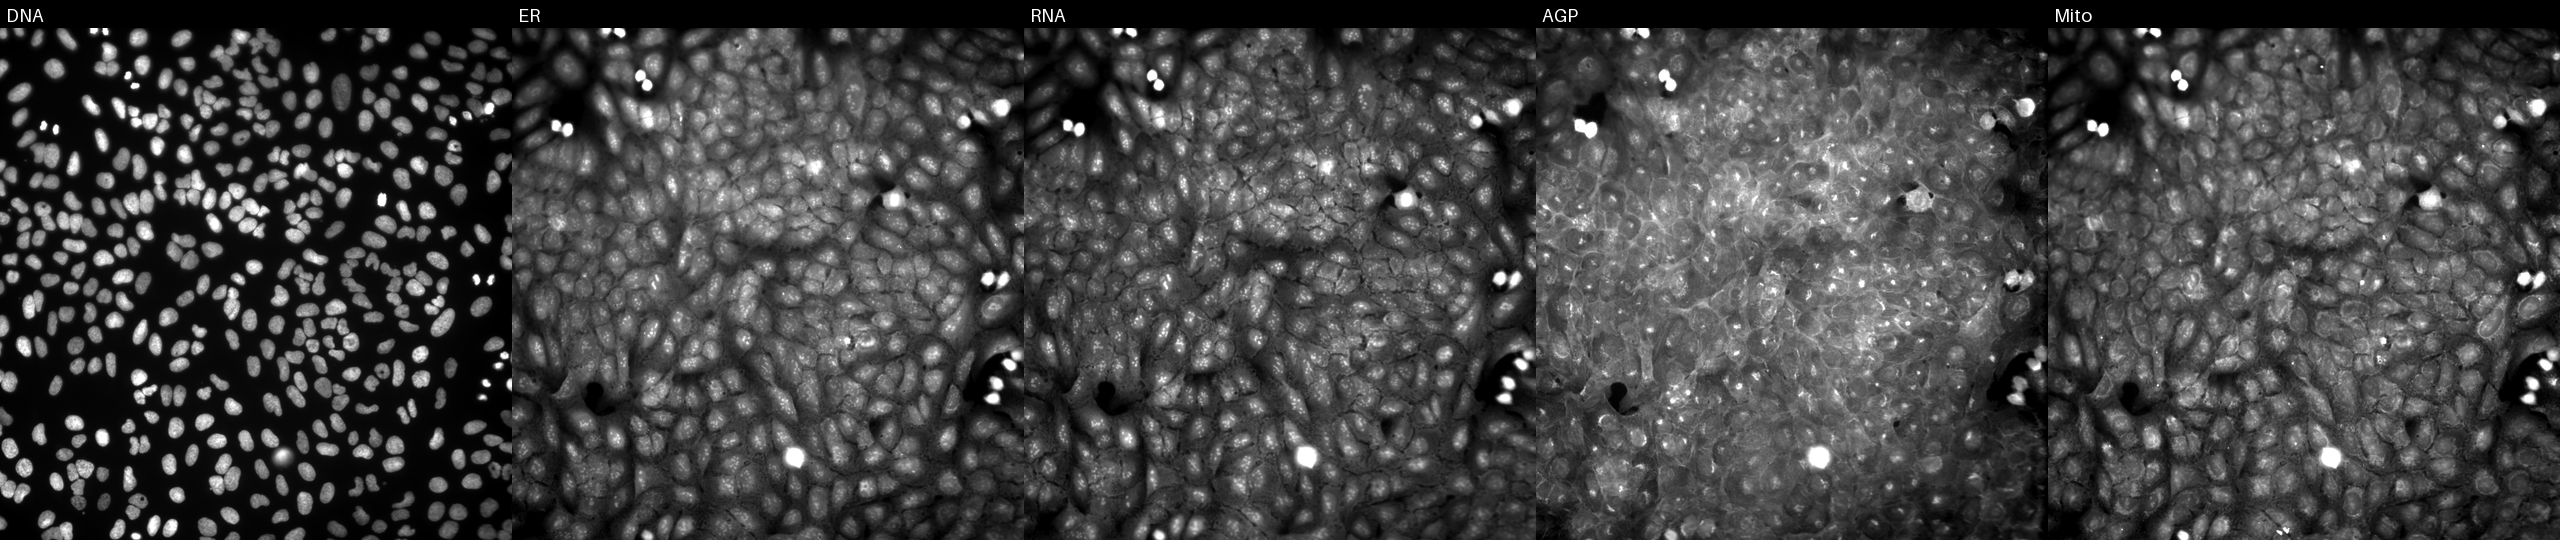
Five-channel Cell Painting image of U2OS cells exposed to a small-molecule compound. From left to right: DNA (nuclei); ER (endoplasmic reticulum); RNA (nucleoli and cytoplasmic RNA); AGP (actin cytoskeleton, Golgi, and plasma membrane); Mito (mitochondria).